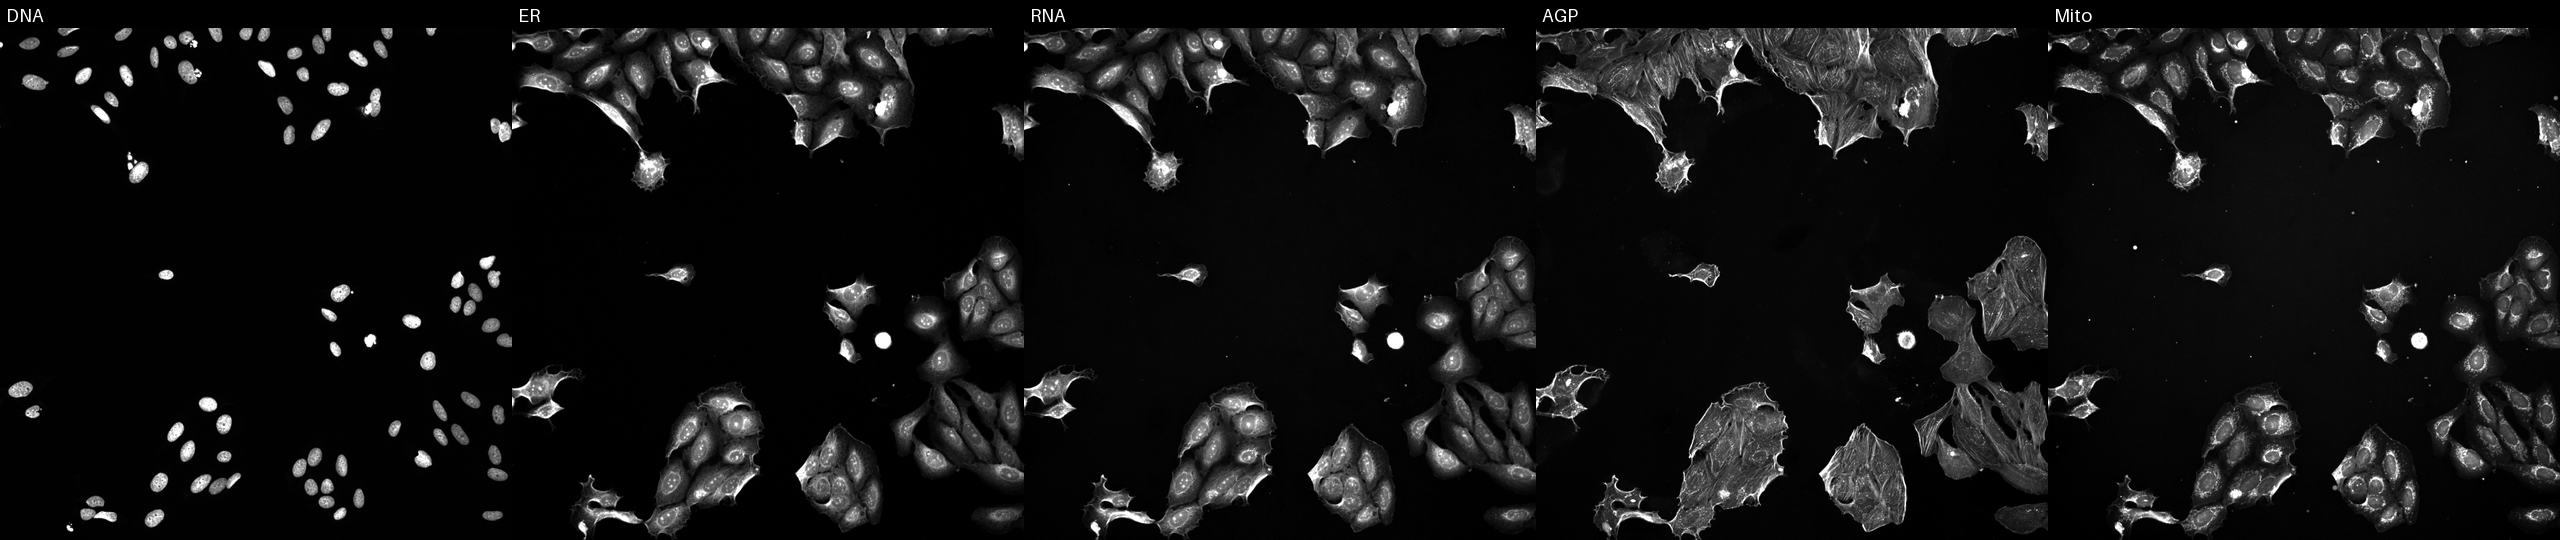
JUMP Cell Painting — TARGET2 plate. U2OS cells treated with a small-molecule compound (InChIKey RXWNCPJZOCPEPQ-UHFFFAOYSA-N). From left to right: DNA, ER, RNA, AGP, and Mito.